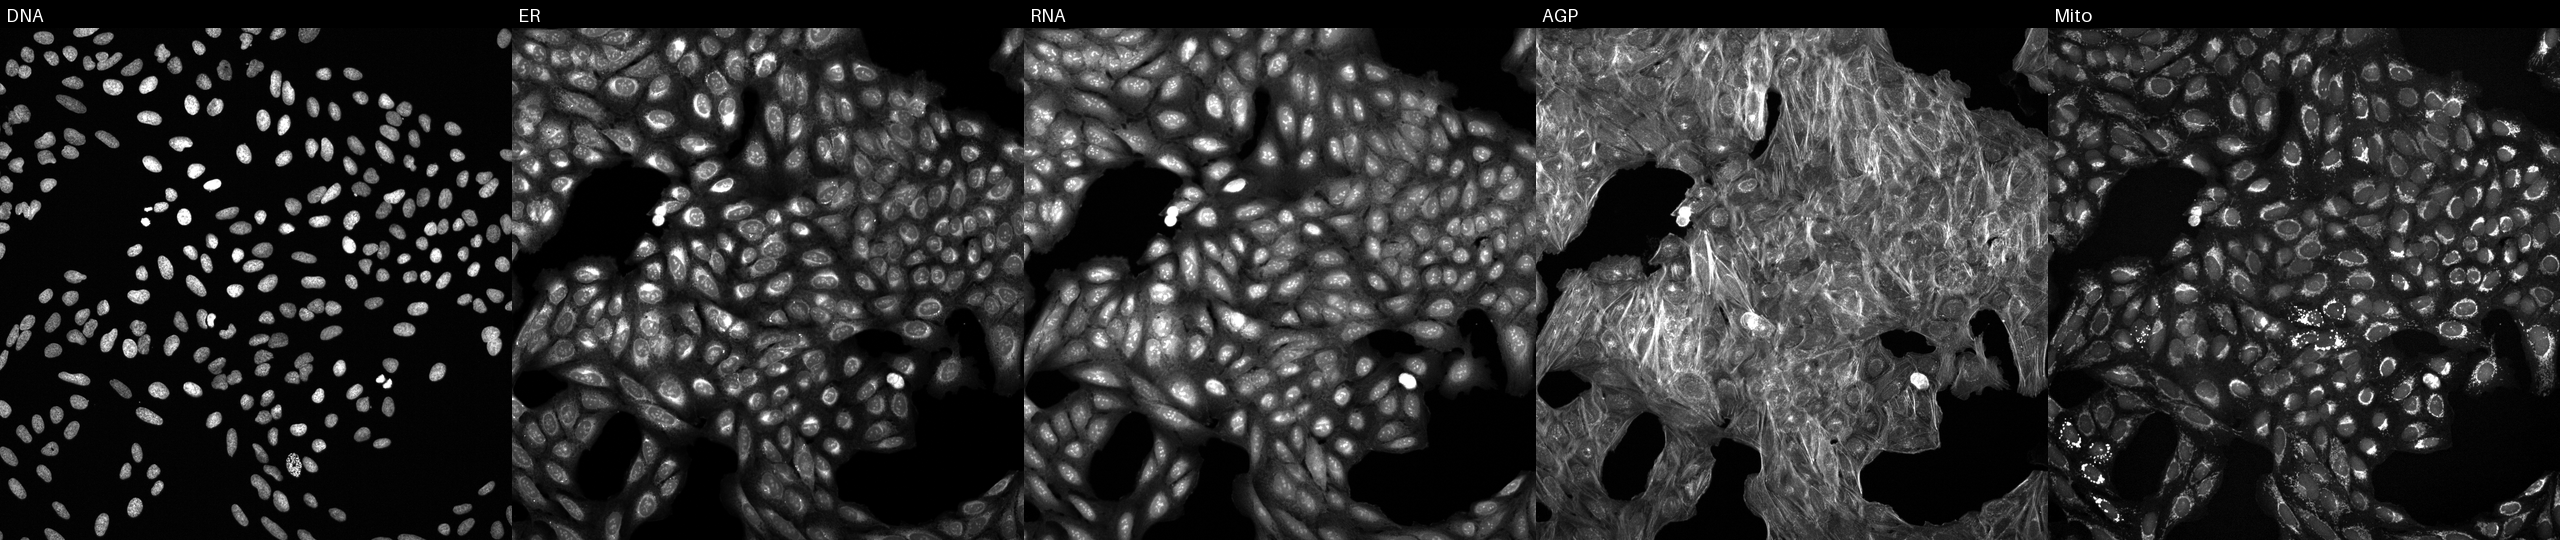
U2OS cells, Cell Painting assay, exposed to a small-molecule compound (InChIKey QFWCYNPOPKQOKV-UHFFFAOYSA-N) [SMILES: COc1cccc(-c2cc(=O)c3ccccc3o2)c1N] (JUMP id JCP2022_073156). From left to right: Hoechst 33342, concanavalin A, SYTO 14, phalloidin and WGA, MitoTracker. Each panel is percentile-stretched 16-bit fluorescence. Source 6, plate 110000293081, well E03.